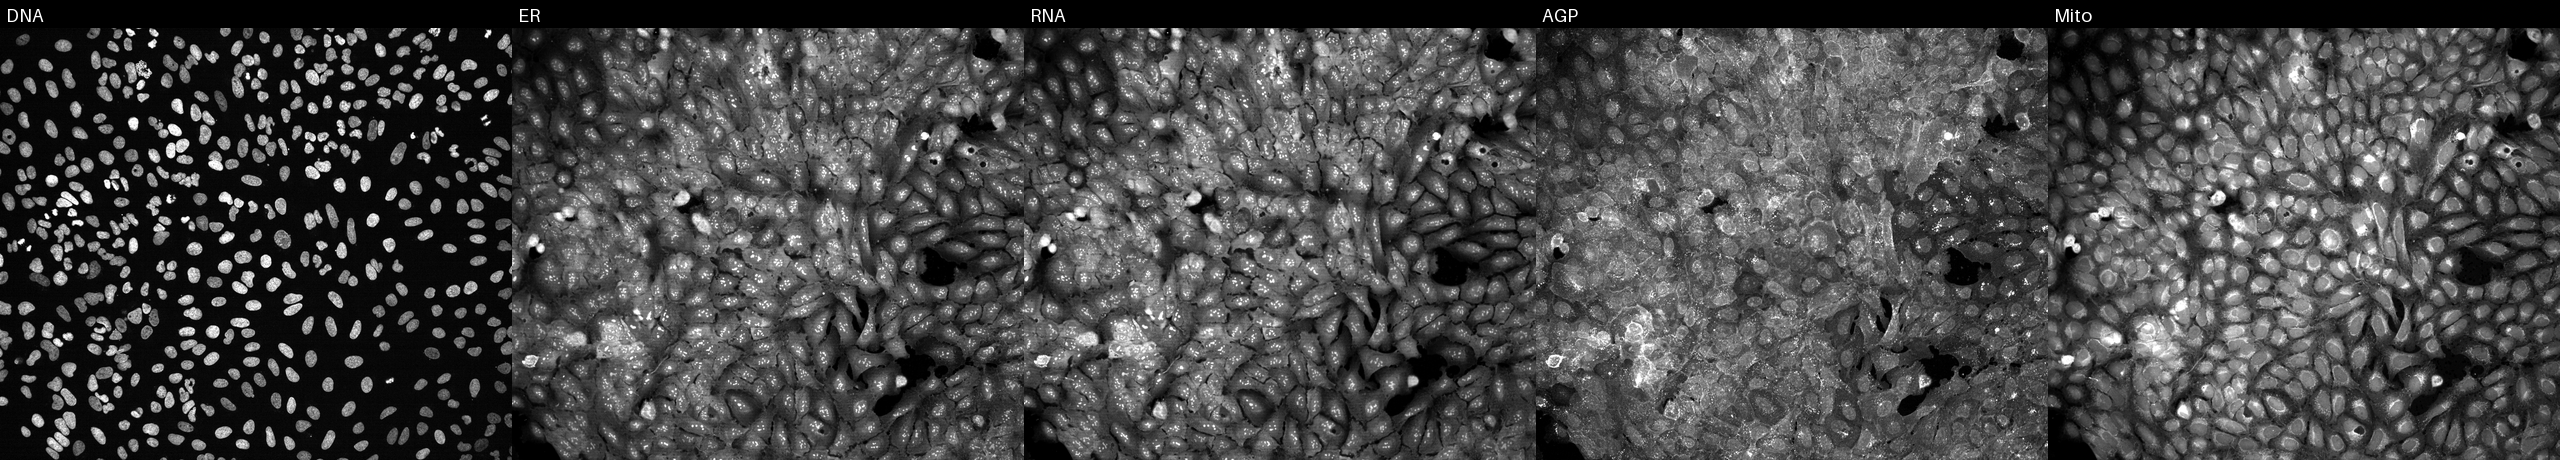
JUMP Cell Painting — CRISPR plate. U2OS cells following CRISPR knockout of AKR1B10. The five panels, left to right, show Hoechst 33342, concanavalin A, SYTO 14, phalloidin and WGA, MitoTracker.